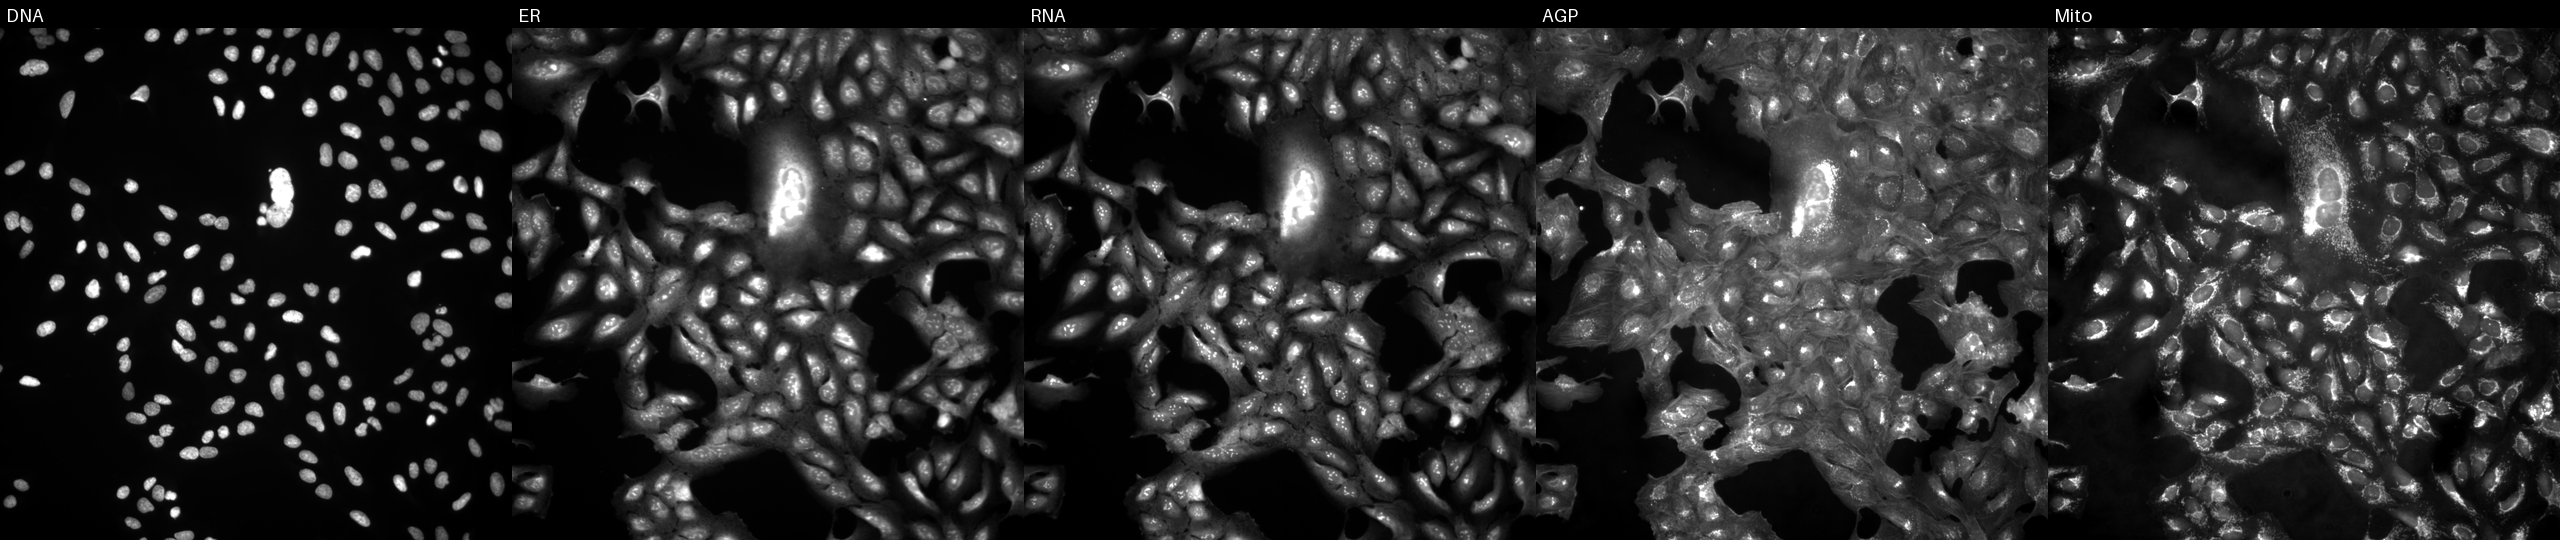
The five panels, left to right, show DNA (nuclei); ER (endoplasmic reticulum); RNA (nucleoli and cytoplasmic RNA); AGP (actin cytoskeleton, Golgi, and plasma membrane); Mito (mitochondria). U2OS osteosarcoma cells untreated (empty-well control) (JUMP id JCP2022_999999). Cell Painting assay, JUMP-CP dataset.